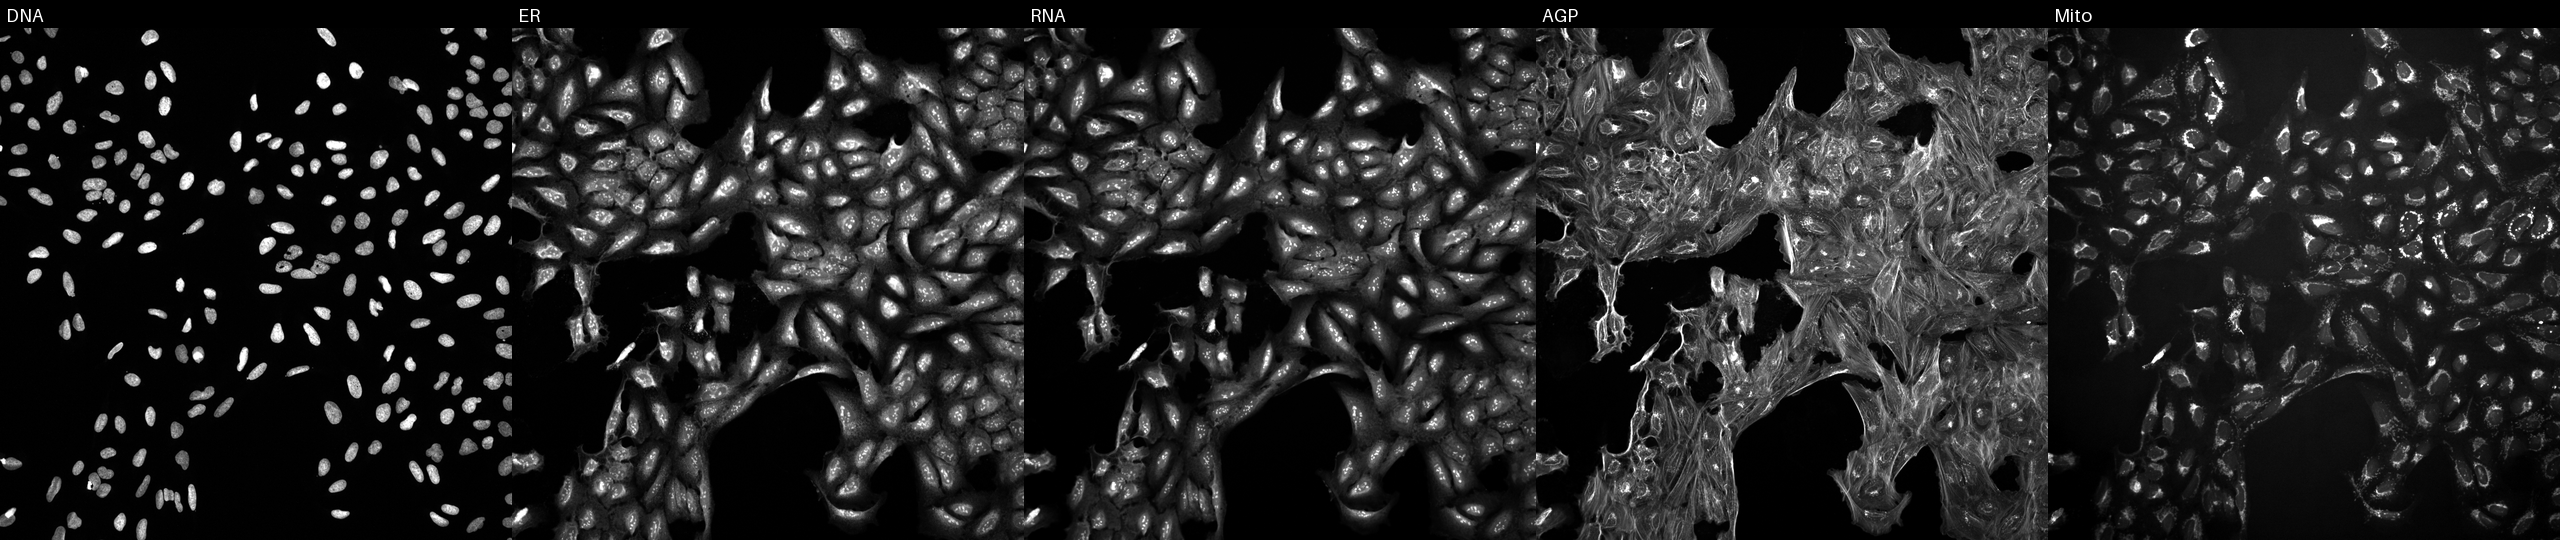
JUMP Cell Painting — TARGET2 plate. U2OS cells perturbed with a small-molecule compound (InChIKey QXKHYNVANLEOEG-UHFFFAOYSA-N). Panels show, left to right, Hoechst 33342, concanavalin A, SYTO 14, phalloidin and WGA, MitoTracker. Source 10, plate Dest210726-160150, well H07.